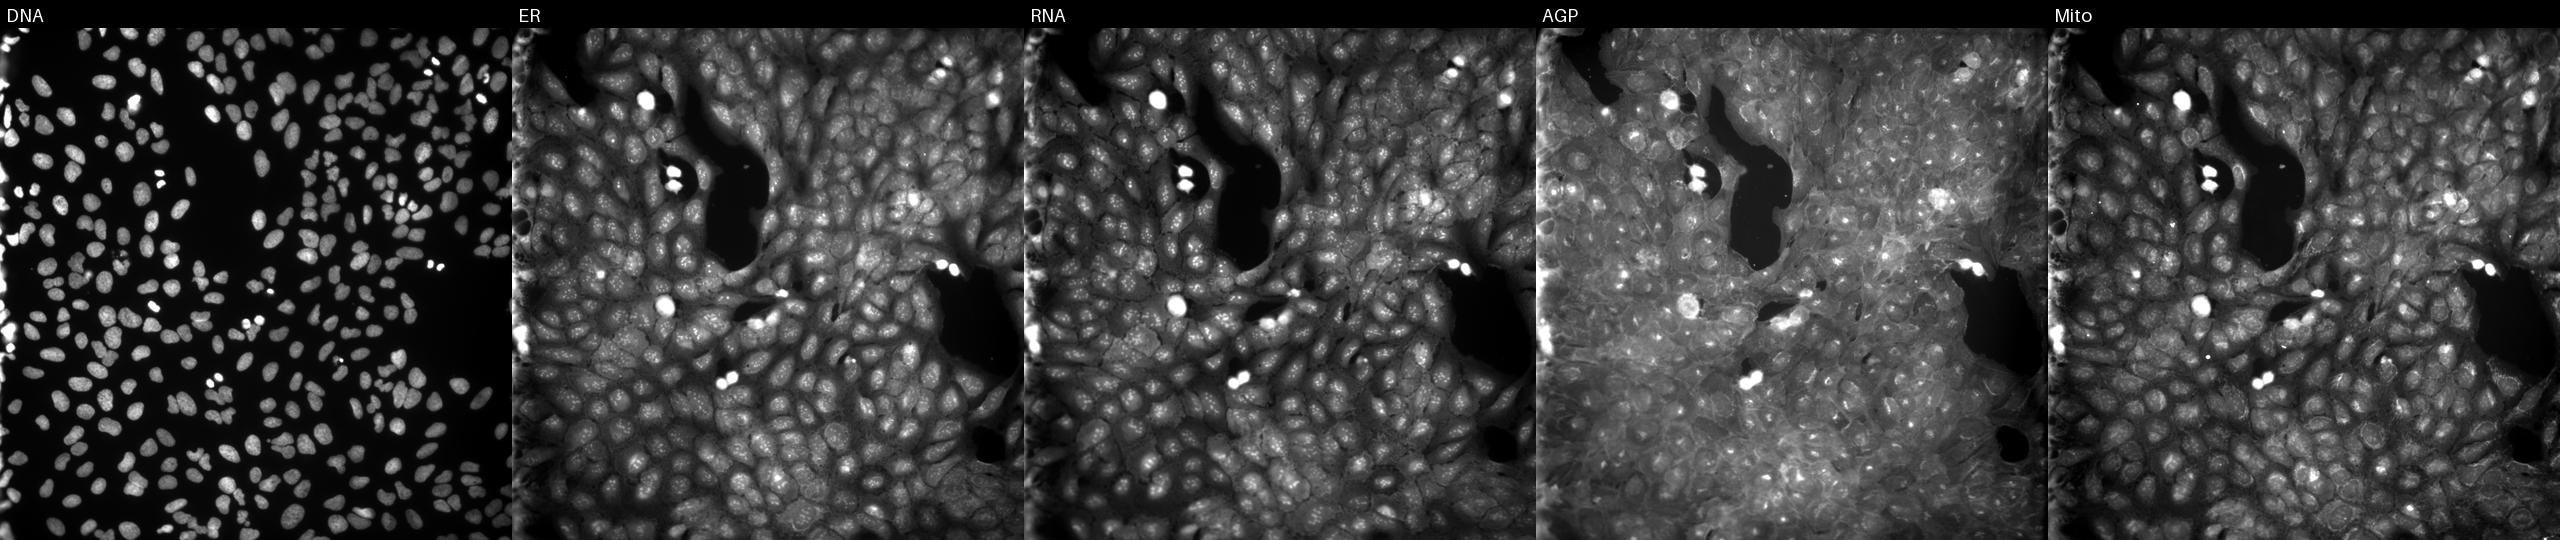
Five-channel Cell Painting image of U2OS cells exposed to a small-molecule compound (JUMP id JCP2022_088308). From left to right: Hoechst 33342, concanavalin A, SYTO 14, phalloidin and WGA, MitoTracker.